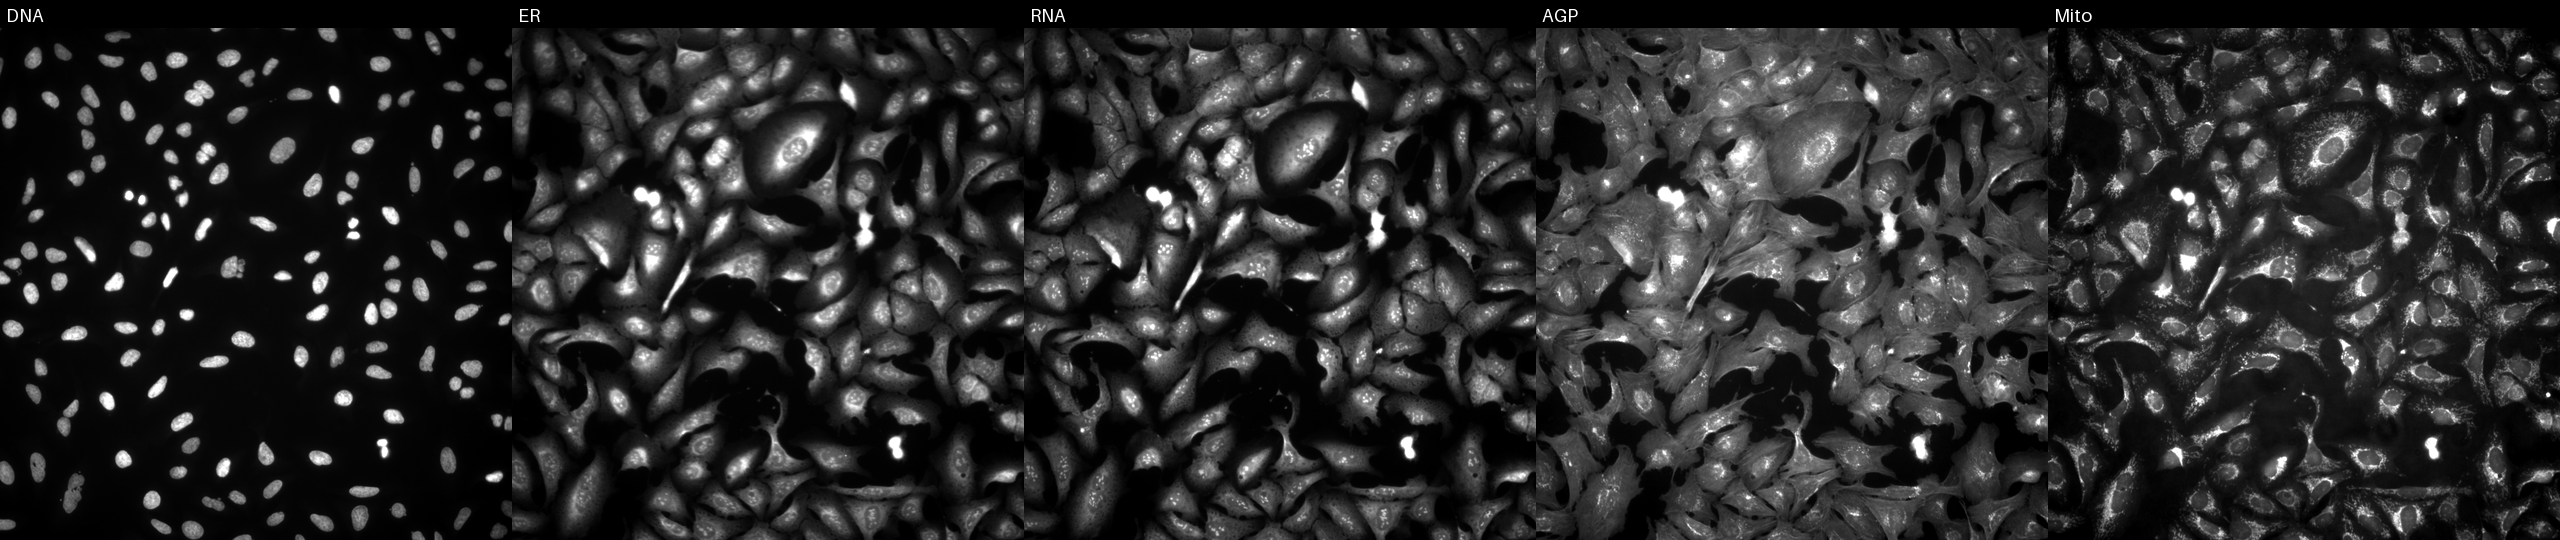
JUMP Cell Painting — ORF plate. U2OS cells transduced with an ORF construct for NUPR1 (JUMP id JCP2022_902776). Panels show, left to right, Hoechst 33342, concanavalin A, SYTO 14, phalloidin and WGA, MitoTracker.